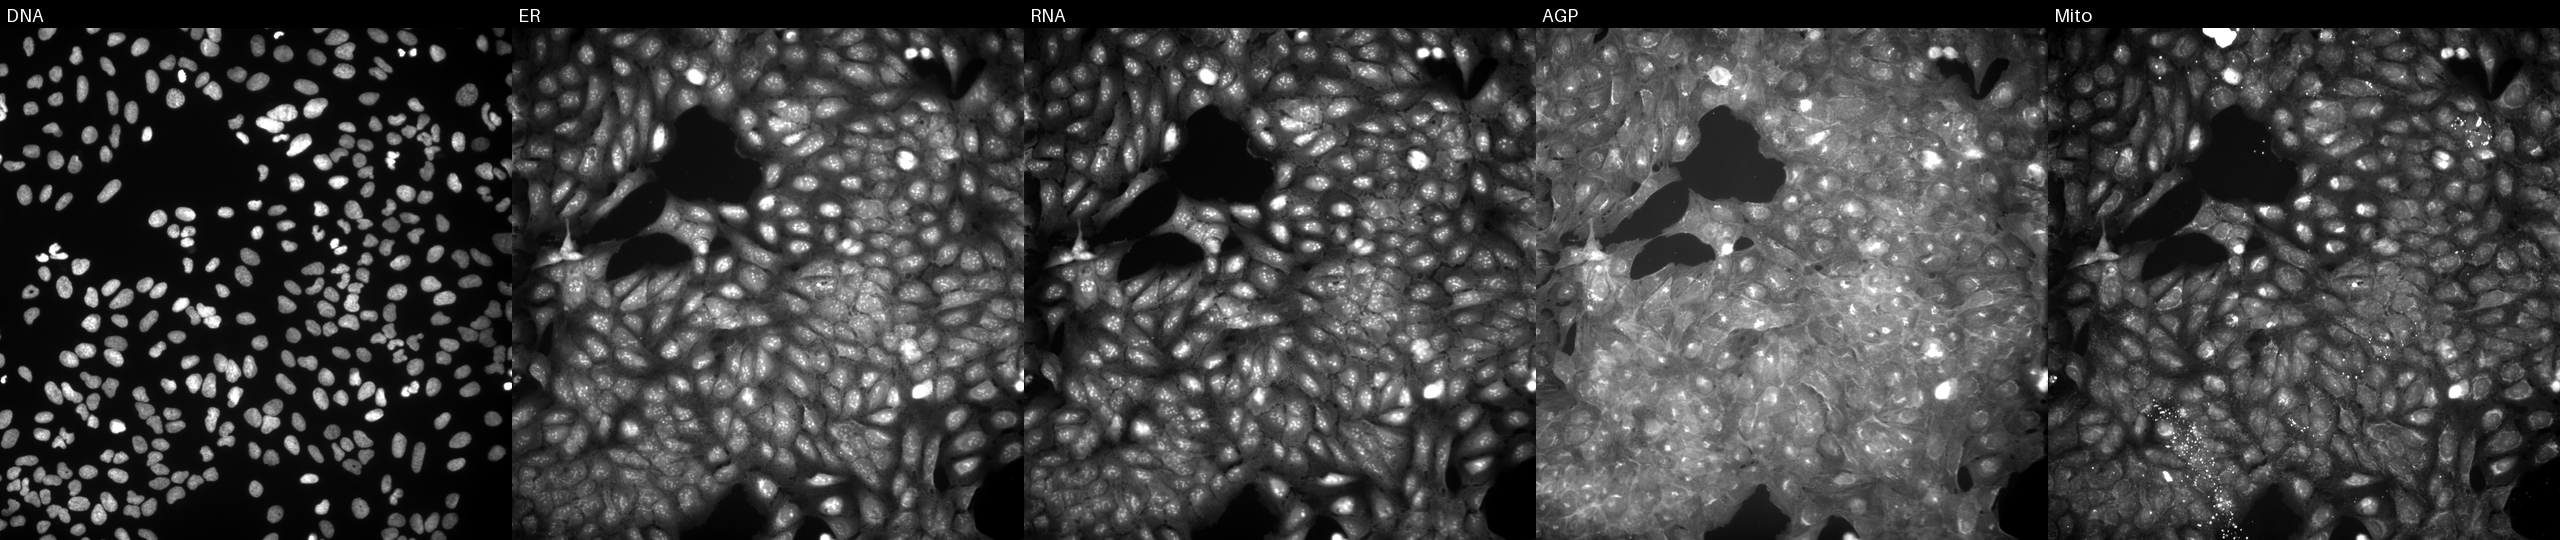
This image strip shows the five Cell Painting channels for a single field of U2OS cells treated with a small-molecule compound (InChIKey SGVFTWBVABCADA-UHFFFAOYSA-N). The five panels, left to right, show DNA (nuclei); ER (endoplasmic reticulum); RNA (nucleoli and cytoplasmic RNA); AGP (actin cytoskeleton, Golgi, and plasma membrane); Mito (mitochondria).